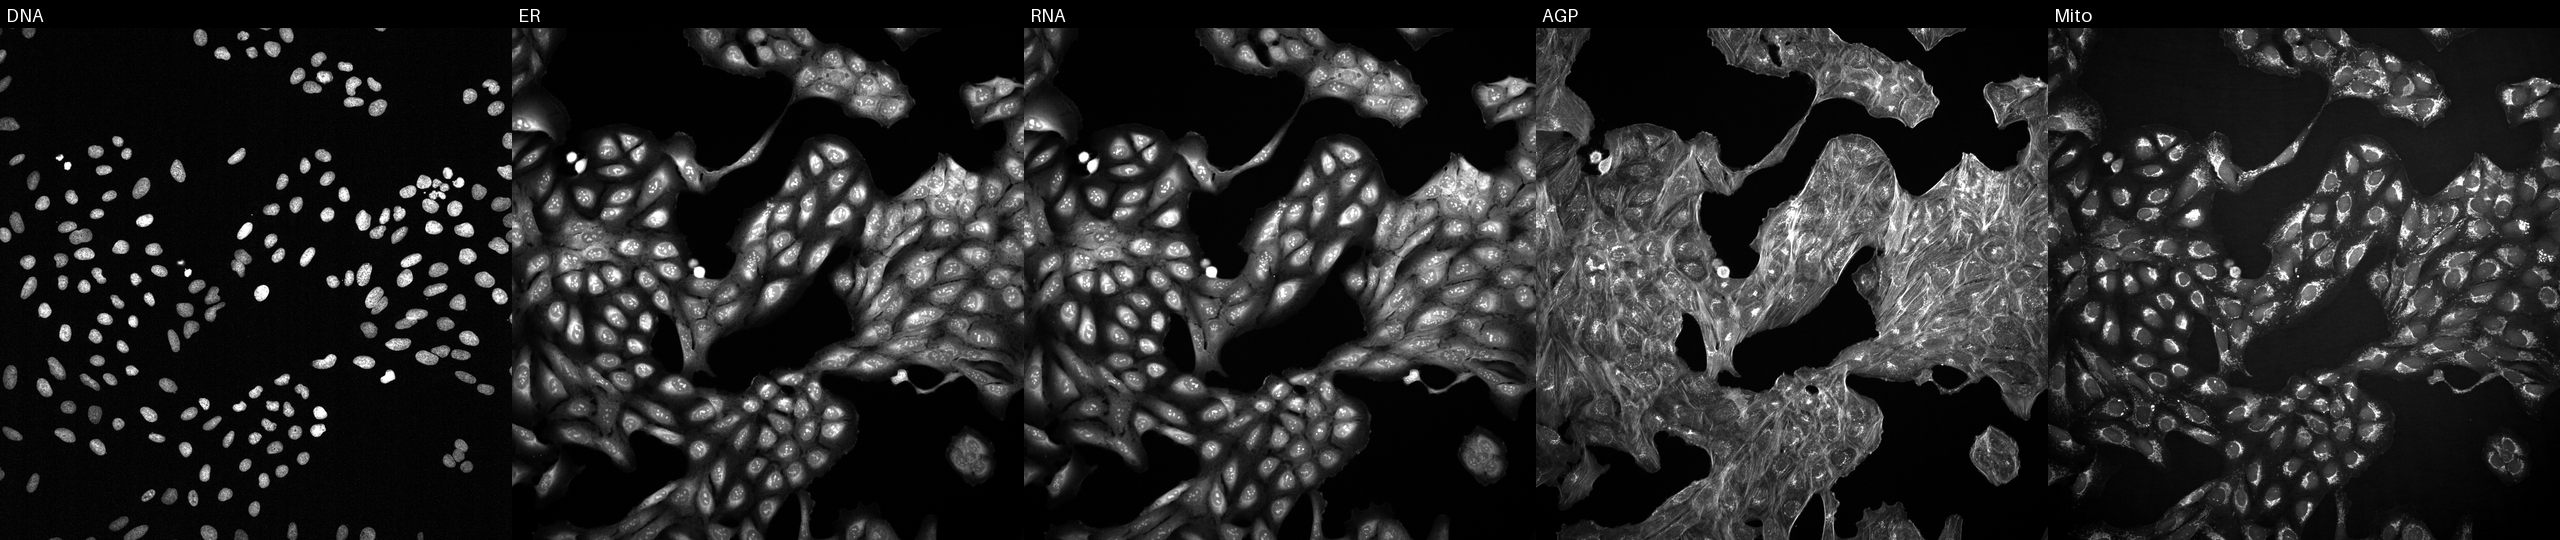
JUMP Cell Painting — TARGET2 plate. U2OS cells treated with a small-molecule compound. Panels show, left to right, Hoechst 33342, concanavalin A, SYTO 14, phalloidin and WGA, MitoTracker.